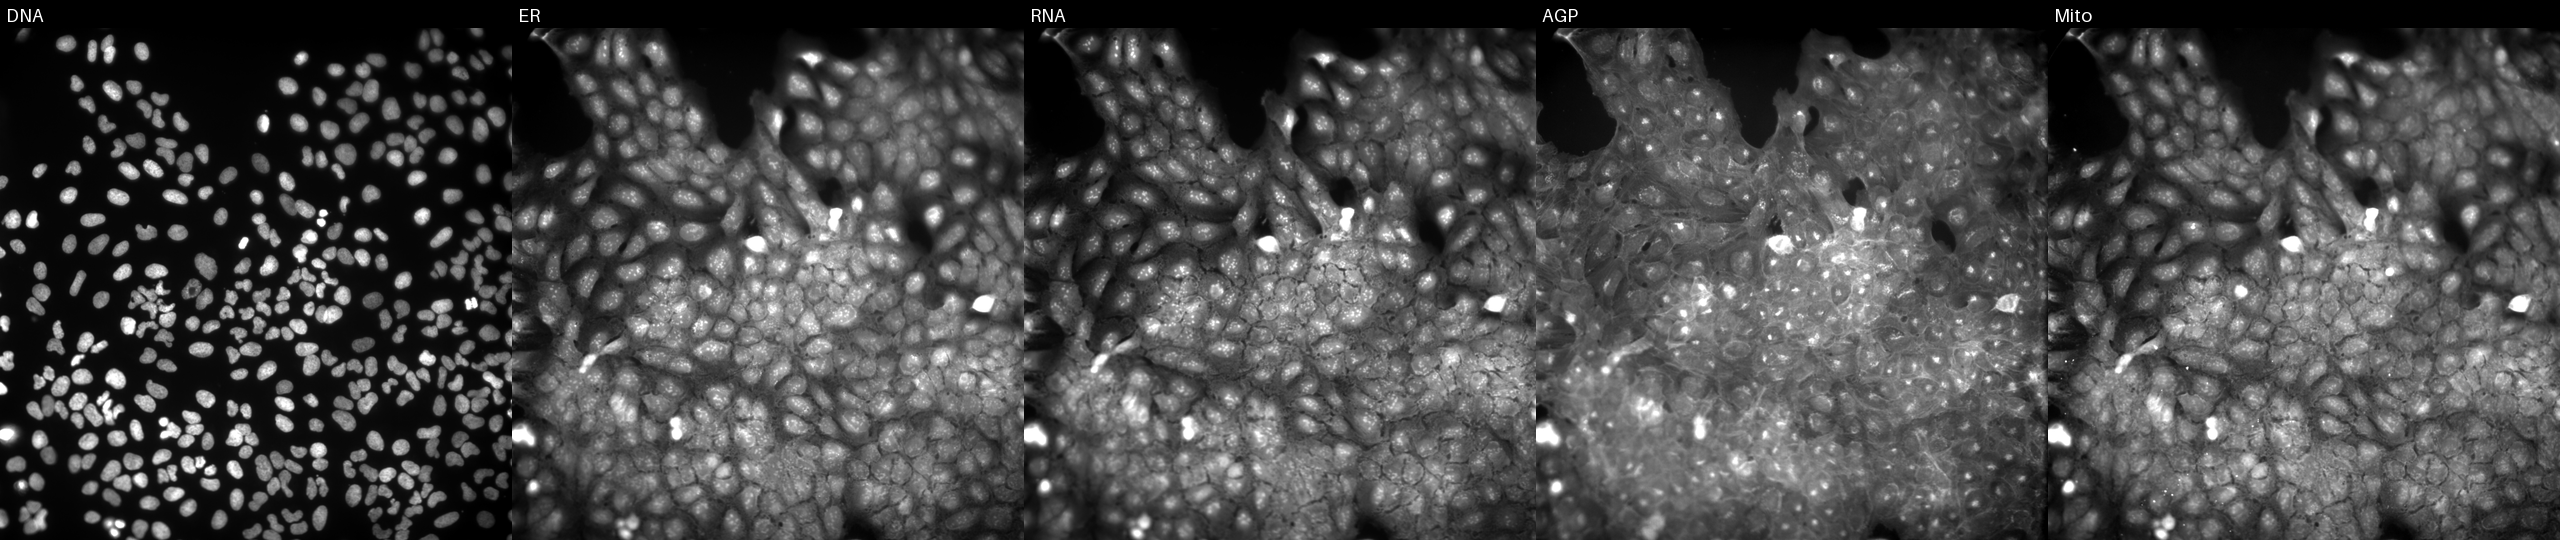
This image strip shows the five Cell Painting channels for a single field of U2OS cells perturbed with a small-molecule compound (InChIKey ZFSGYLNRFAJQOQ-UHFFFAOYSA-N) [SMILES: CC(C(=O)NN=C1CCN(C)CC1)N(c1ccccc1)S(C)(=O)=O]. The five panels, left to right, show DNA (nuclei); ER (endoplasmic reticulum); RNA (nucleoli and cytoplasmic RNA); AGP (actin cytoskeleton, Golgi, and plasma membrane); Mito (mitochondria). Source 9, plate GR00003381, well AE04.